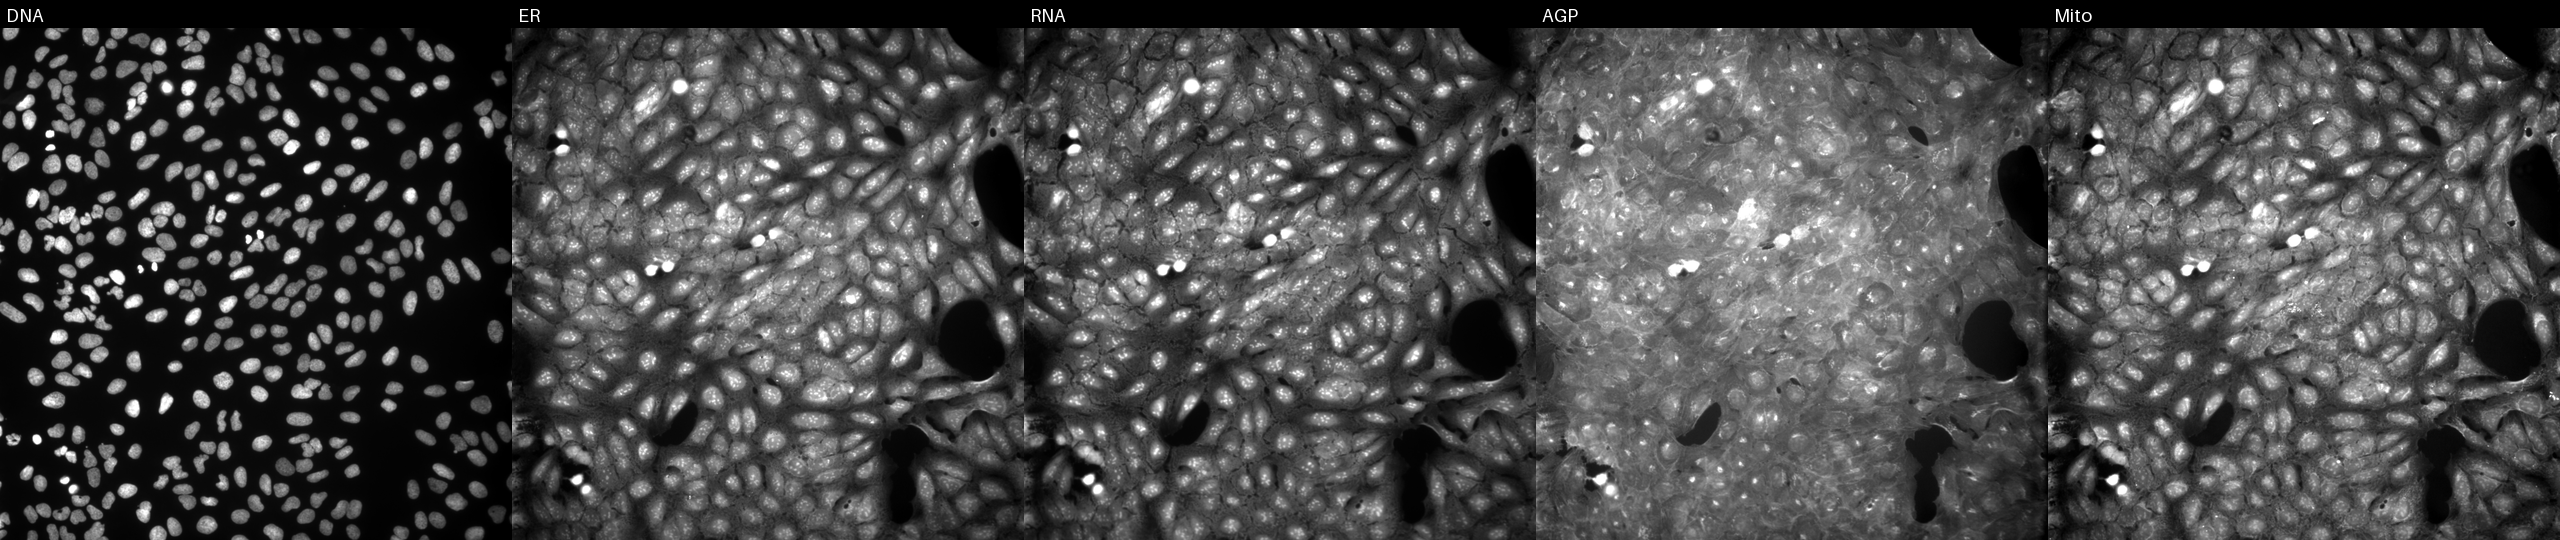
U2OS cells, Cell Painting assay, exposed to DMSO alone as a negative control. Channels (left→right): Hoechst 33342, concanavalin A, SYTO 14, phalloidin and WGA, MitoTracker. Each panel is percentile-stretched 16-bit fluorescence.